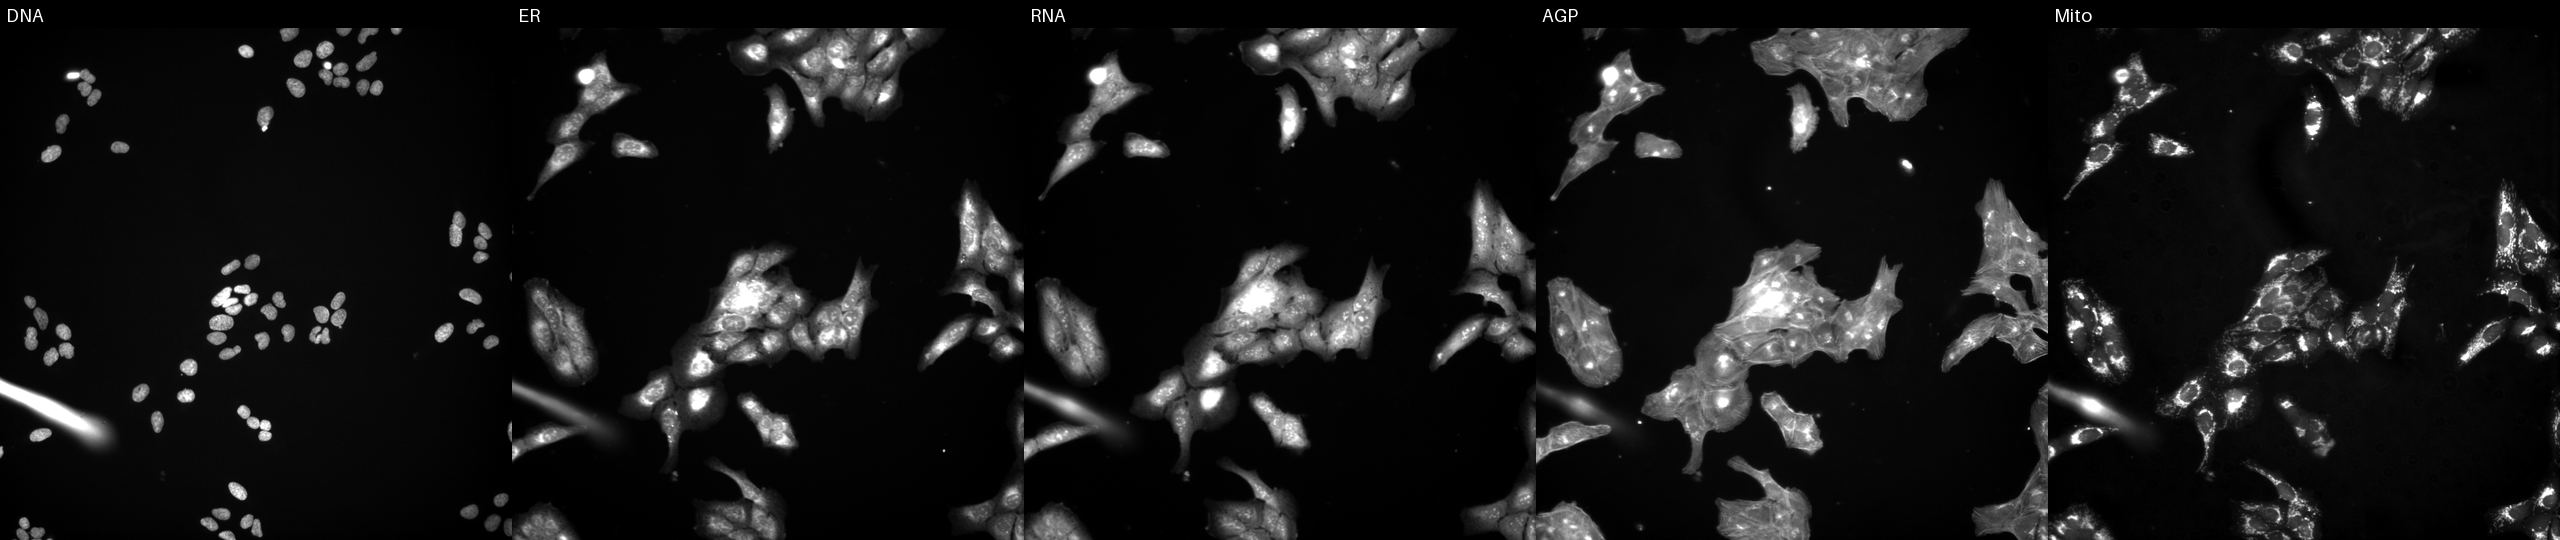
U2OS cells, Cell Painting assay, perturbed with a small-molecule compound. The five panels, left to right, show DNA, ER, RNA, AGP, and Mito. Each panel is percentile-stretched 16-bit fluorescence.